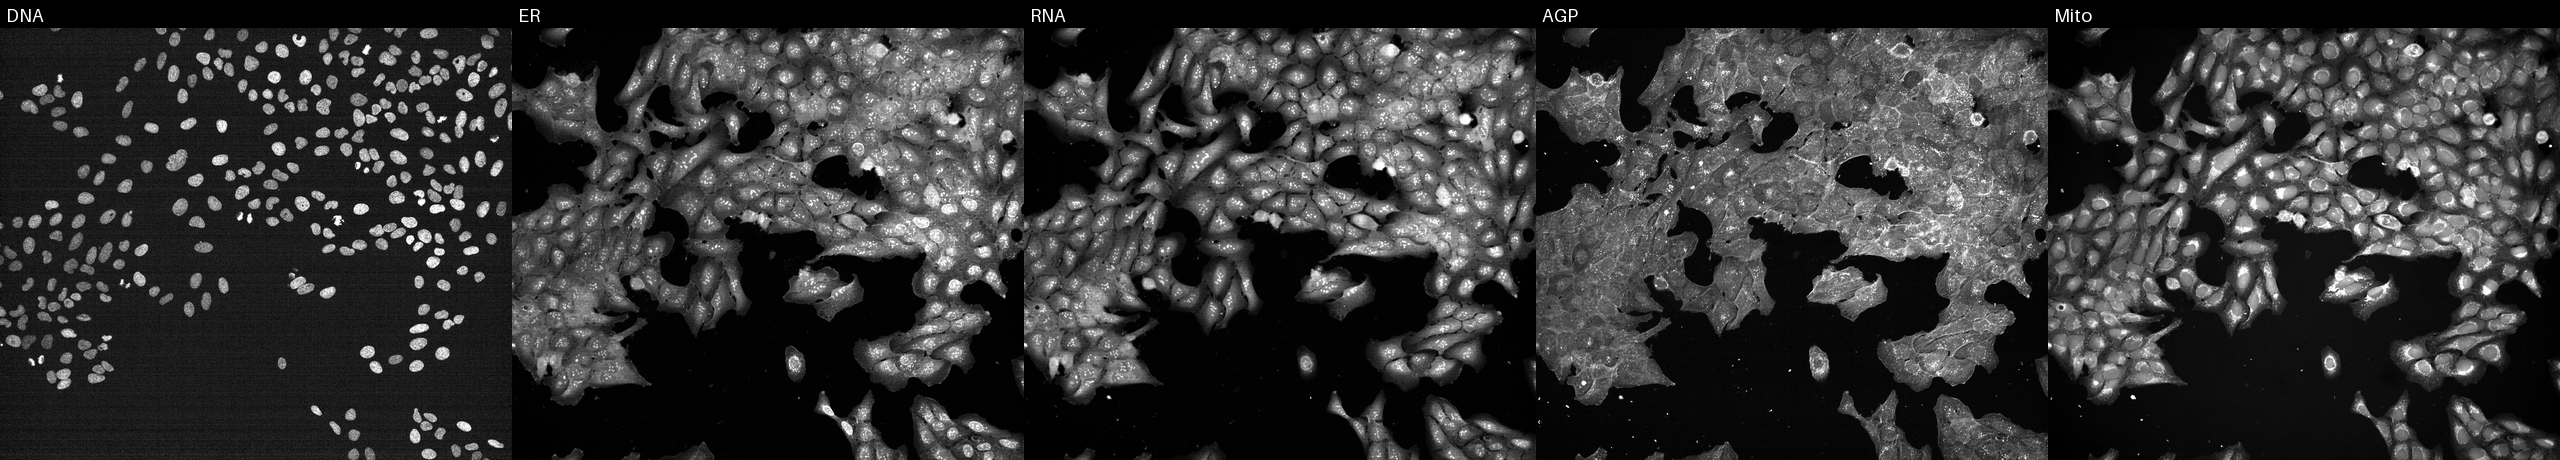
The five panels, left to right, show DNA, ER, RNA, AGP, and Mito. U2OS osteosarcoma cells perturbed with a small-molecule compound (JUMP id JCP2022_050338). Cell Painting assay, JUMP-CP dataset. Source 7, plate CP1-SC1-25, well I08.